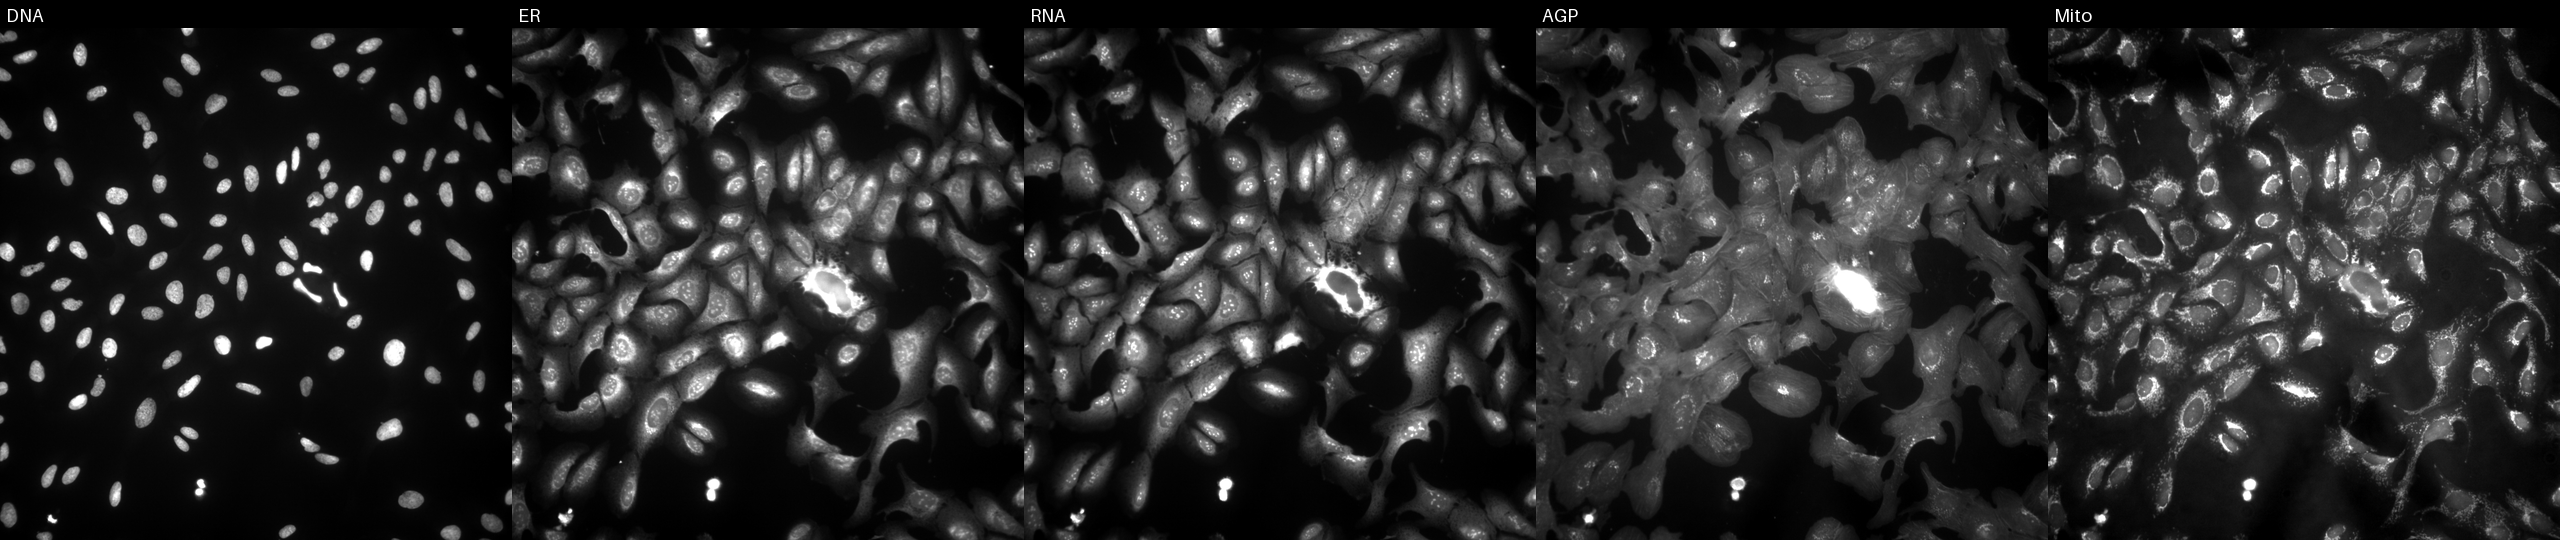
The five panels, left to right, show DNA, ER, RNA, AGP, and Mito. U2OS osteosarcoma cells with PTPRE overexpressed (ORF) (JUMP id JCP2022_906382). Cell Painting assay, JUMP-CP dataset.